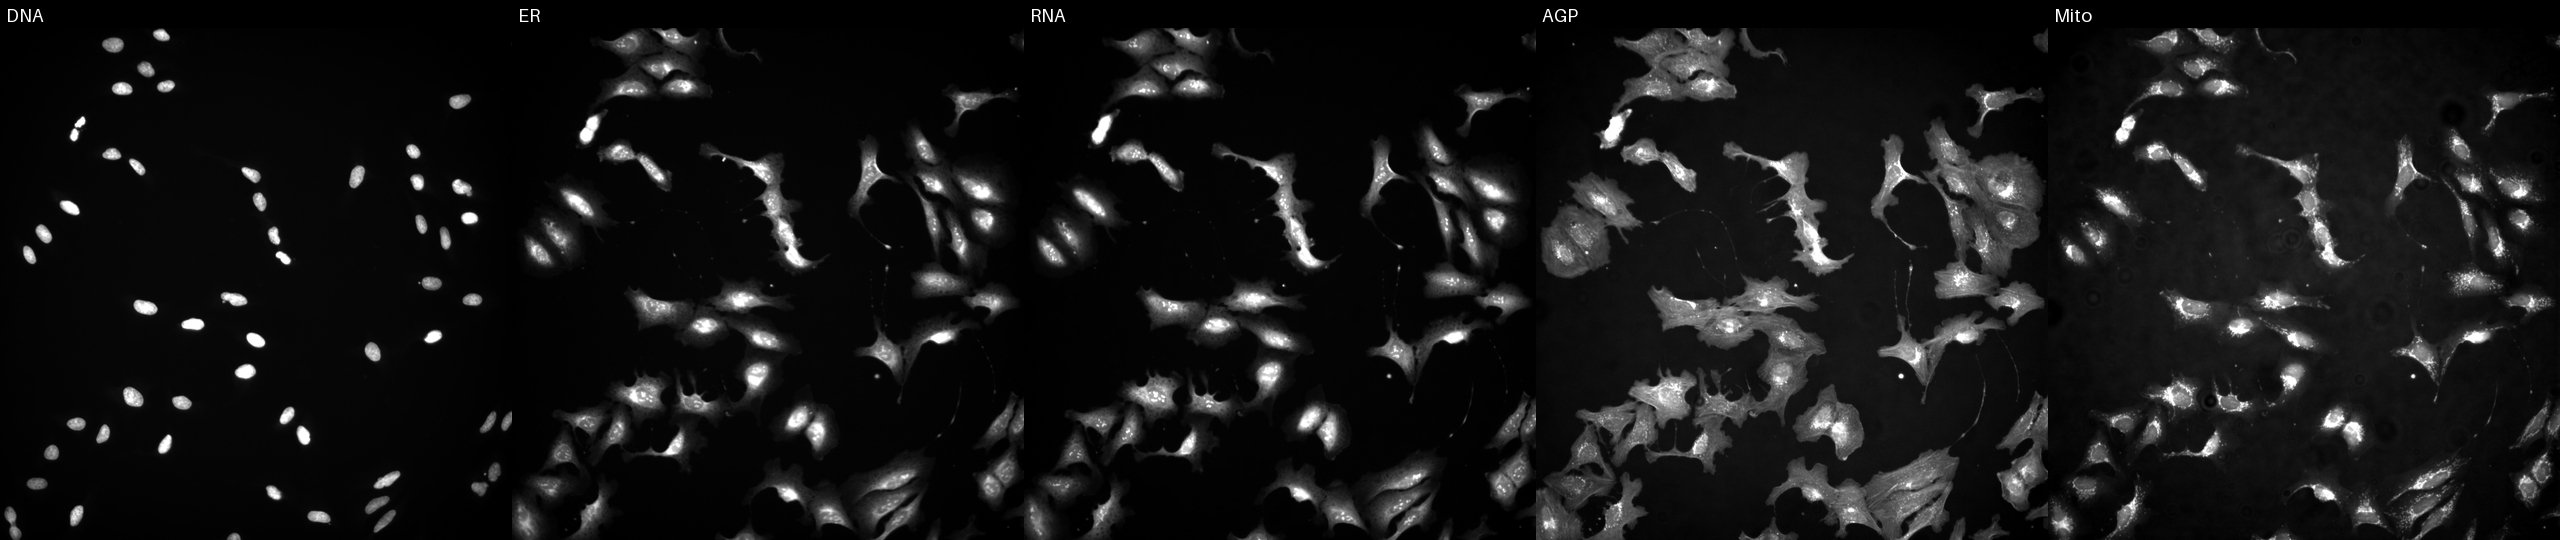
Channels (left→right): DNA (nuclei); ER (endoplasmic reticulum); RNA (nucleoli and cytoplasmic RNA); AGP (actin cytoskeleton, Golgi, and plasma membrane); Mito (mitochondria). U2OS osteosarcoma cells transduced with an ORF construct for GSAP (JUMP id JCP2022_914095). Cell Painting assay, JUMP-CP dataset.